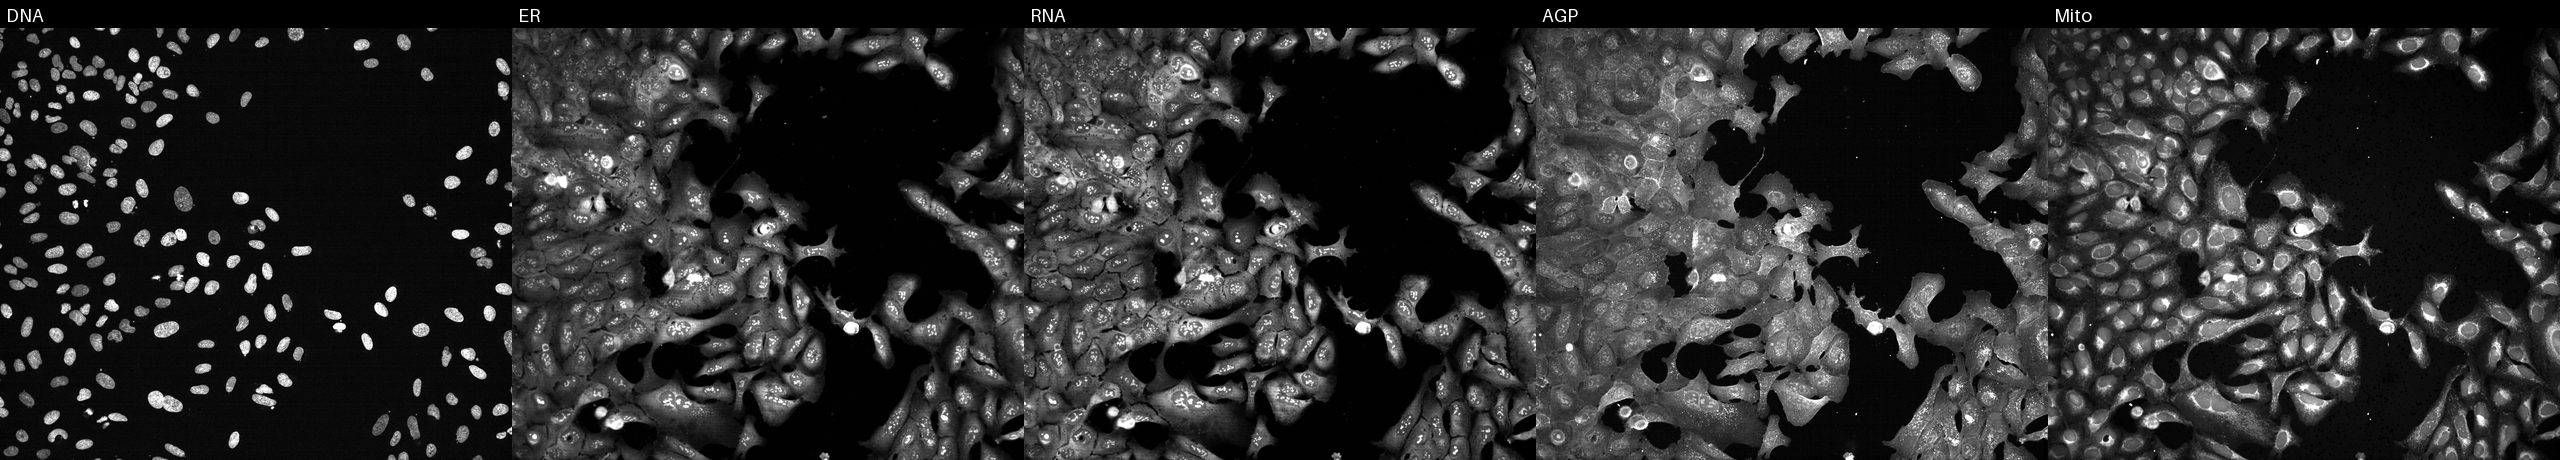
From left to right: Hoechst 33342, concanavalin A, SYTO 14, phalloidin and WGA, MitoTracker. U2OS osteosarcoma cells with SLC11A2 knocked out by CRISPR. Cell Painting assay, JUMP-CP dataset.